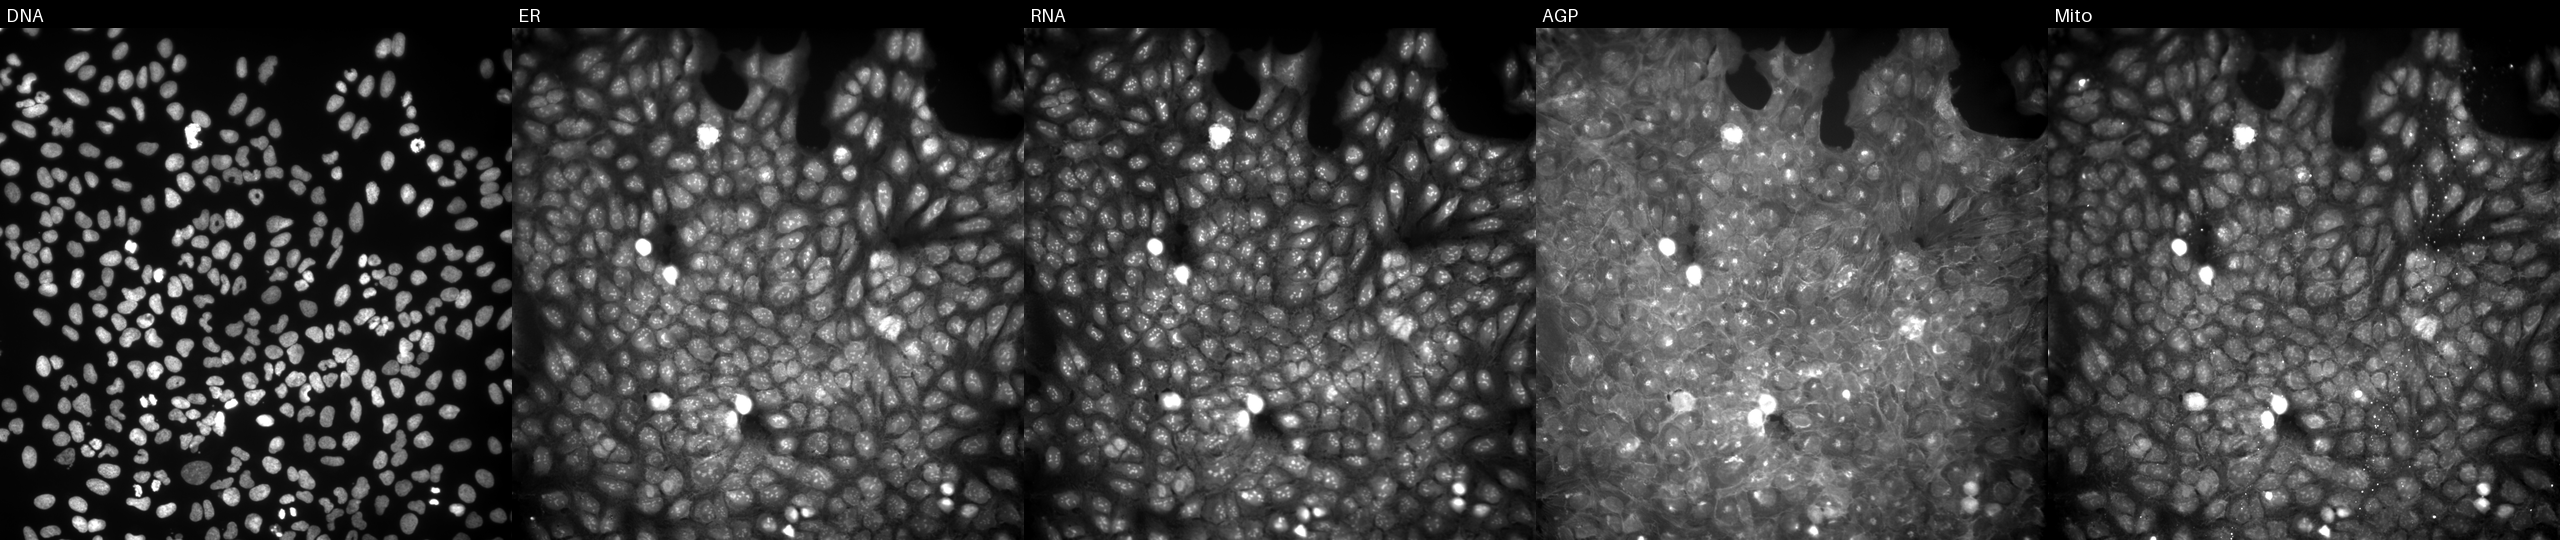
Five-channel Cell Painting image of U2OS cells treated with a small-molecule compound (InChIKey AYFDJVUCZAHQPT-UHFFFAOYSA-N). From left to right: Hoechst 33342, concanavalin A, SYTO 14, phalloidin and WGA, MitoTracker.